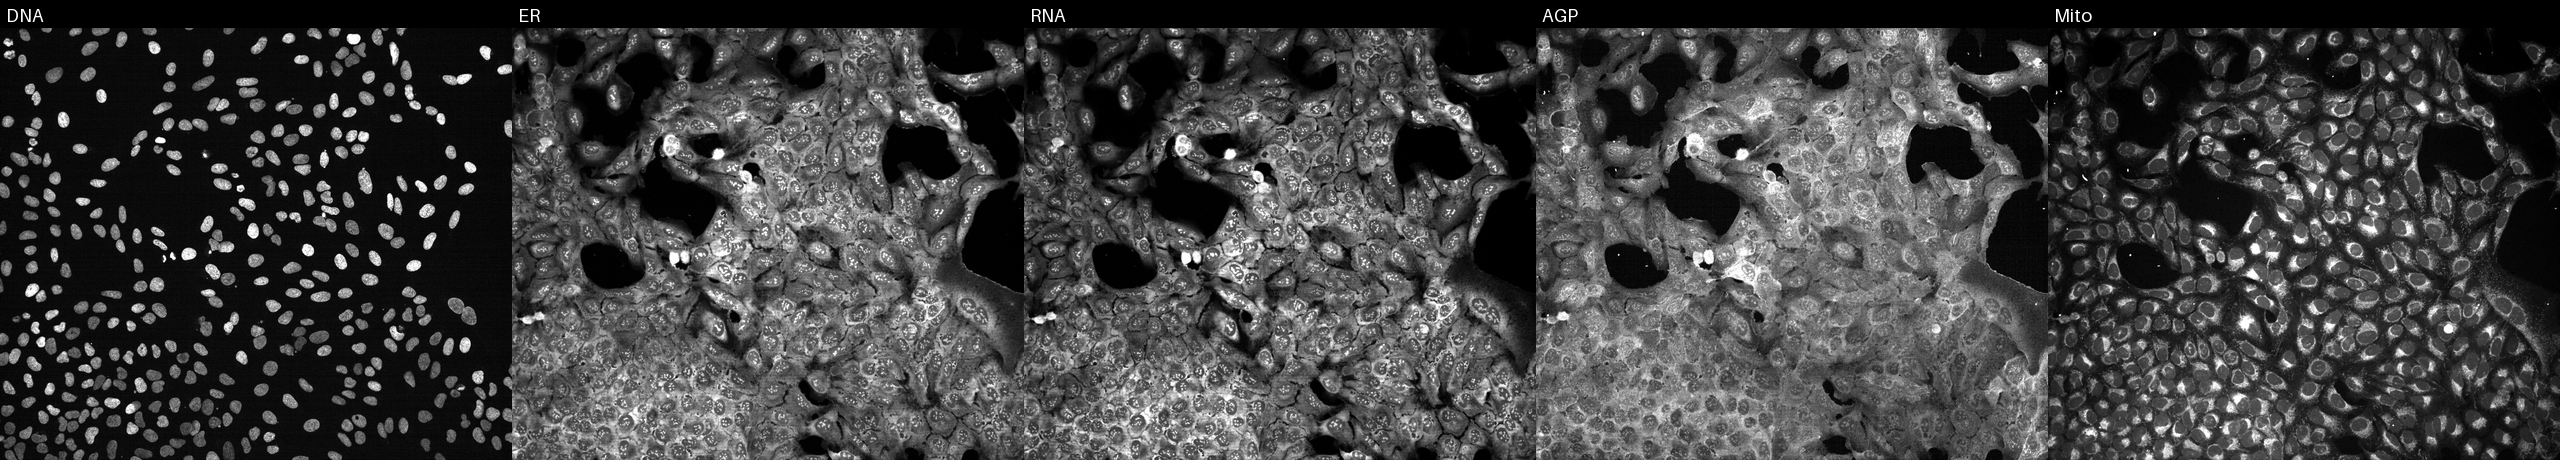
U2OS cells, Cell Painting assay, following CRISPR knockout of DAD1. From left to right: DNA, ER, RNA, AGP, and Mito. Each panel is percentile-stretched 16-bit fluorescence. Source 13, plate CP-CC9-R3-02, well O08.